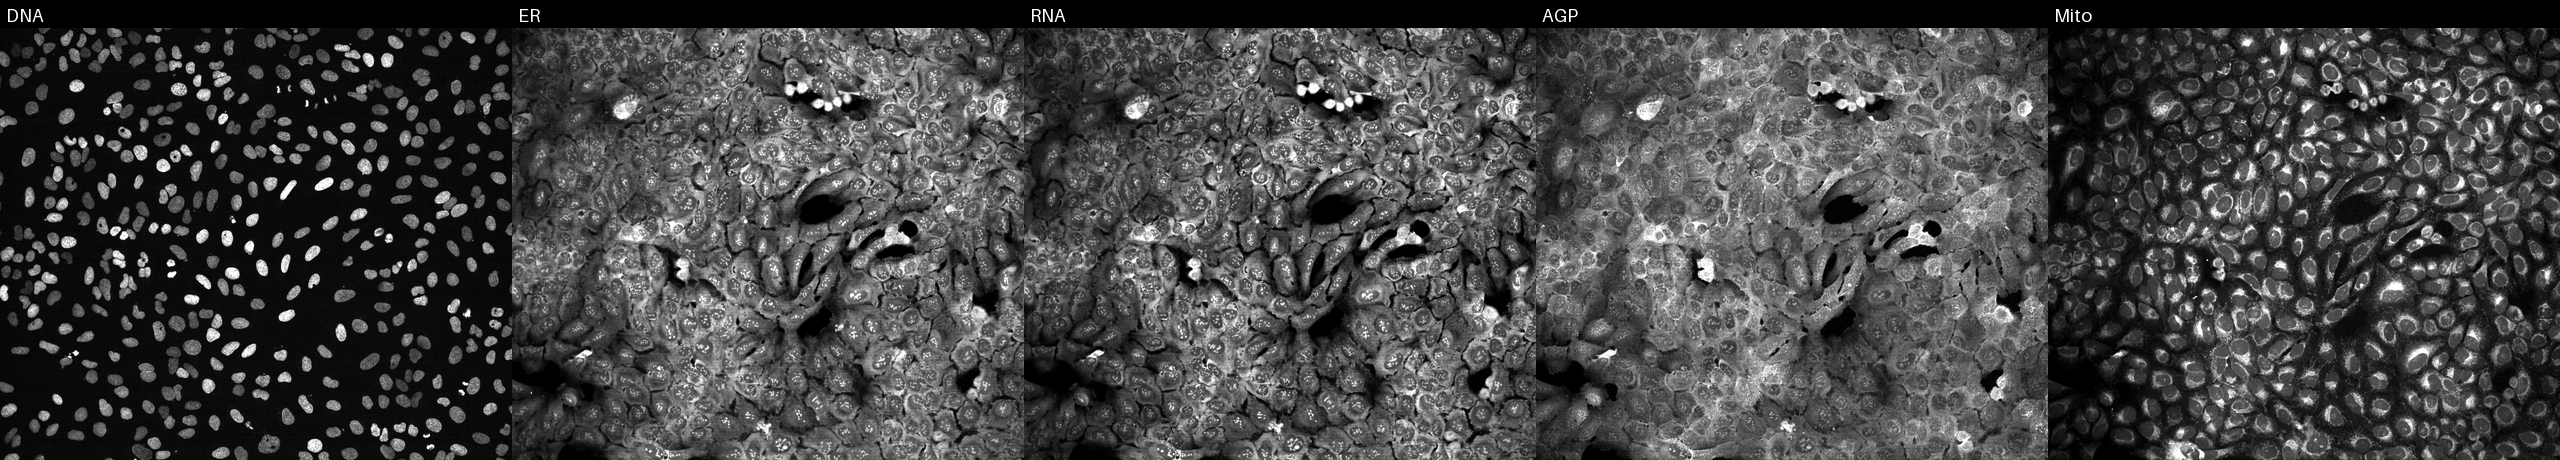
Channels (left→right): Hoechst 33342, concanavalin A, SYTO 14, phalloidin and WGA, MitoTracker. U2OS osteosarcoma cells CRISPR-edited to disrupt CA4. Cell Painting assay, JUMP-CP dataset.